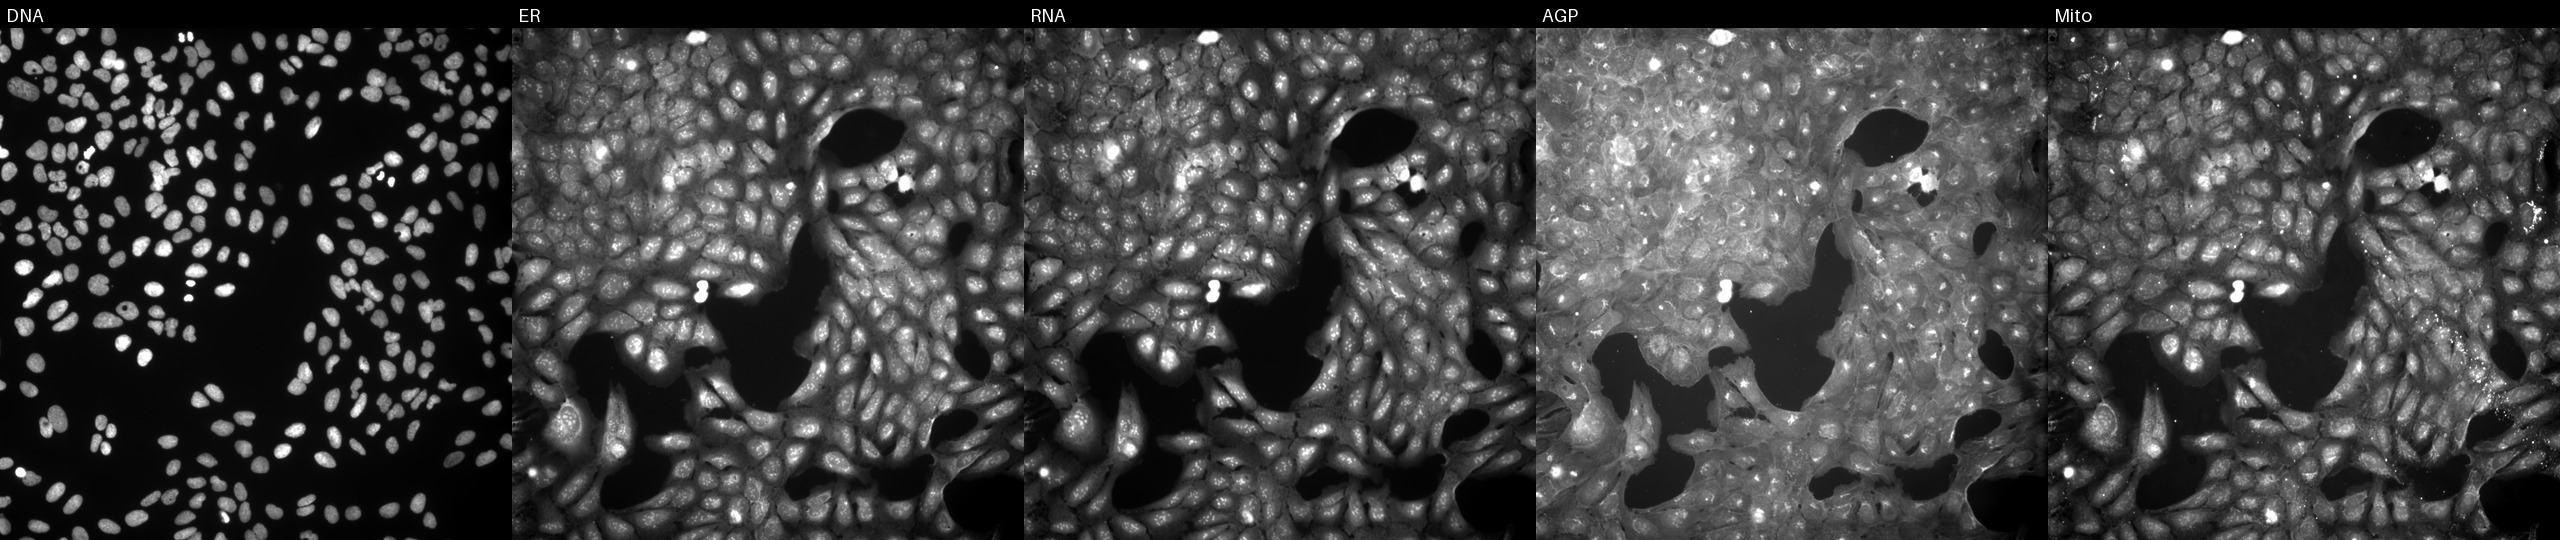
JUMP Cell Painting — COMPOUND plate. U2OS cells treated with DMSO vehicle only (negative control) (JUMP id JCP2022_033924). Channels (left→right): DNA, ER, RNA, AGP, and Mito. Source 9, plate GR00003382, well I26.